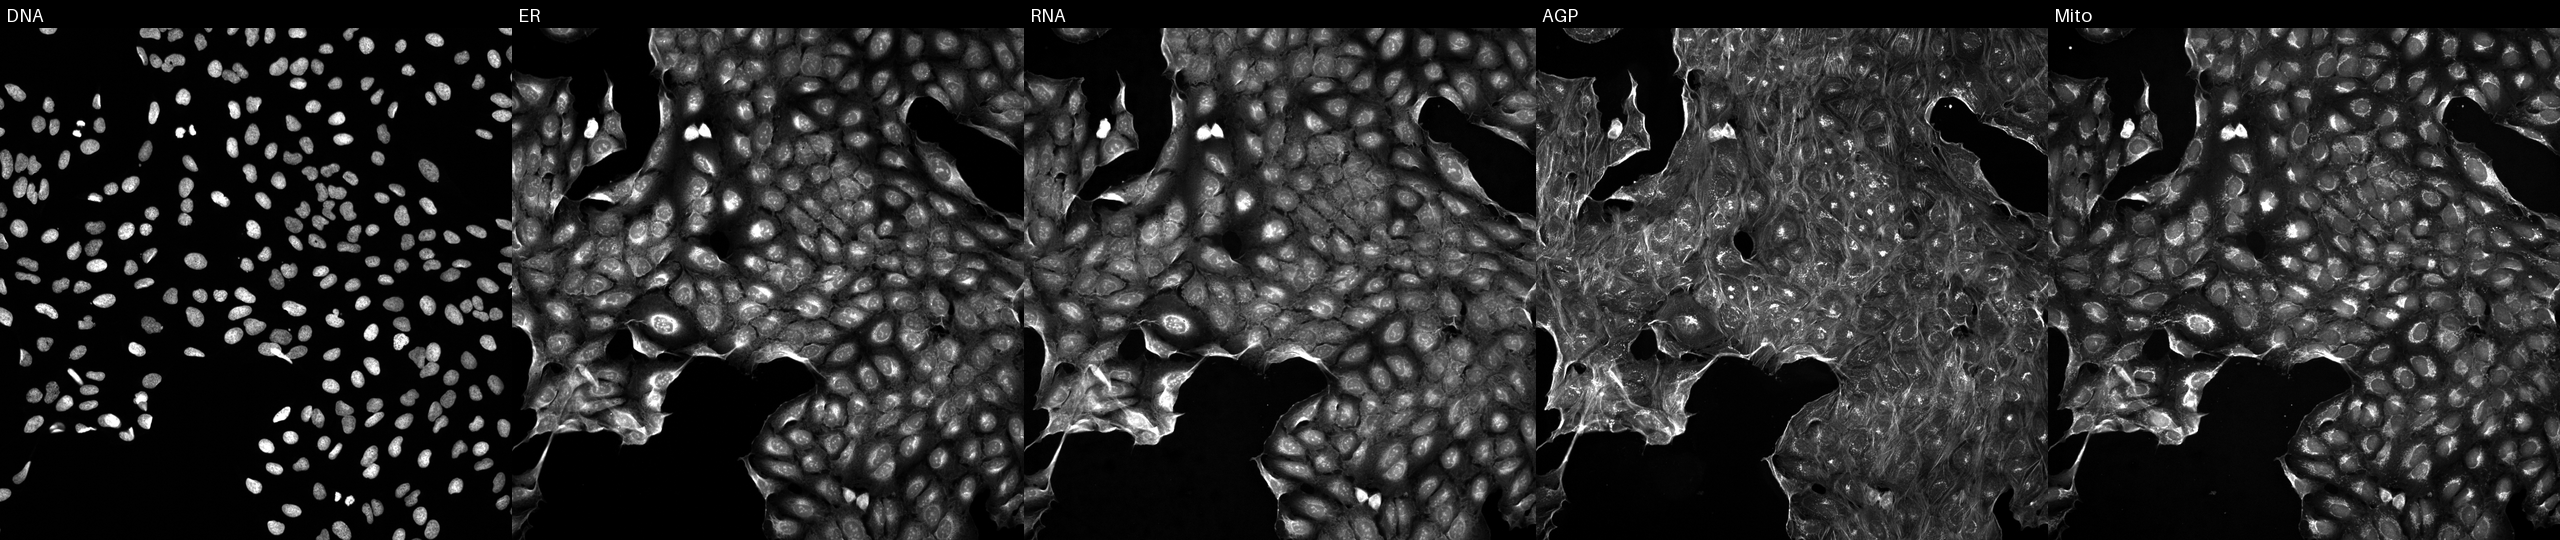
High-content fluorescence microscopy (Cell Painting). Cell line: U2OS. Perturbation: perturbed with a small-molecule compound (InChIKey OAVGBZOFDPFGPJ-UHFFFAOYSA-N) (JUMP id JCP2022_062592). From left to right: DNA, ER, RNA, AGP, and Mito.